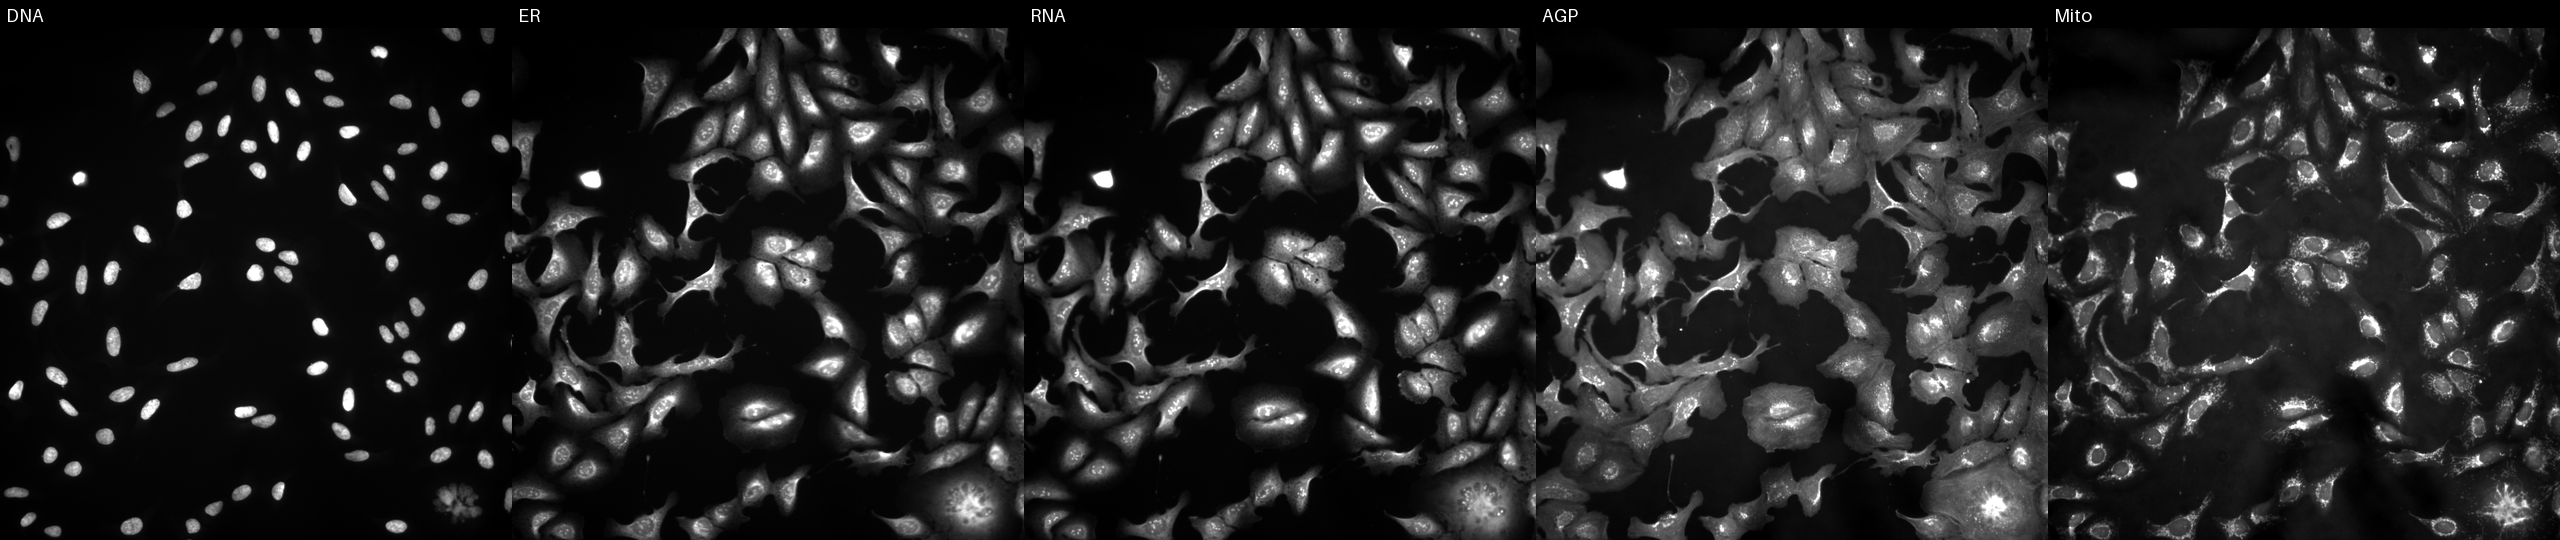
Channels (left→right): DNA, ER, RNA, AGP, and Mito. U2OS osteosarcoma cells transduced with an ORF construct for GALE (JUMP id JCP2022_900573). Cell Painting assay, JUMP-CP dataset.